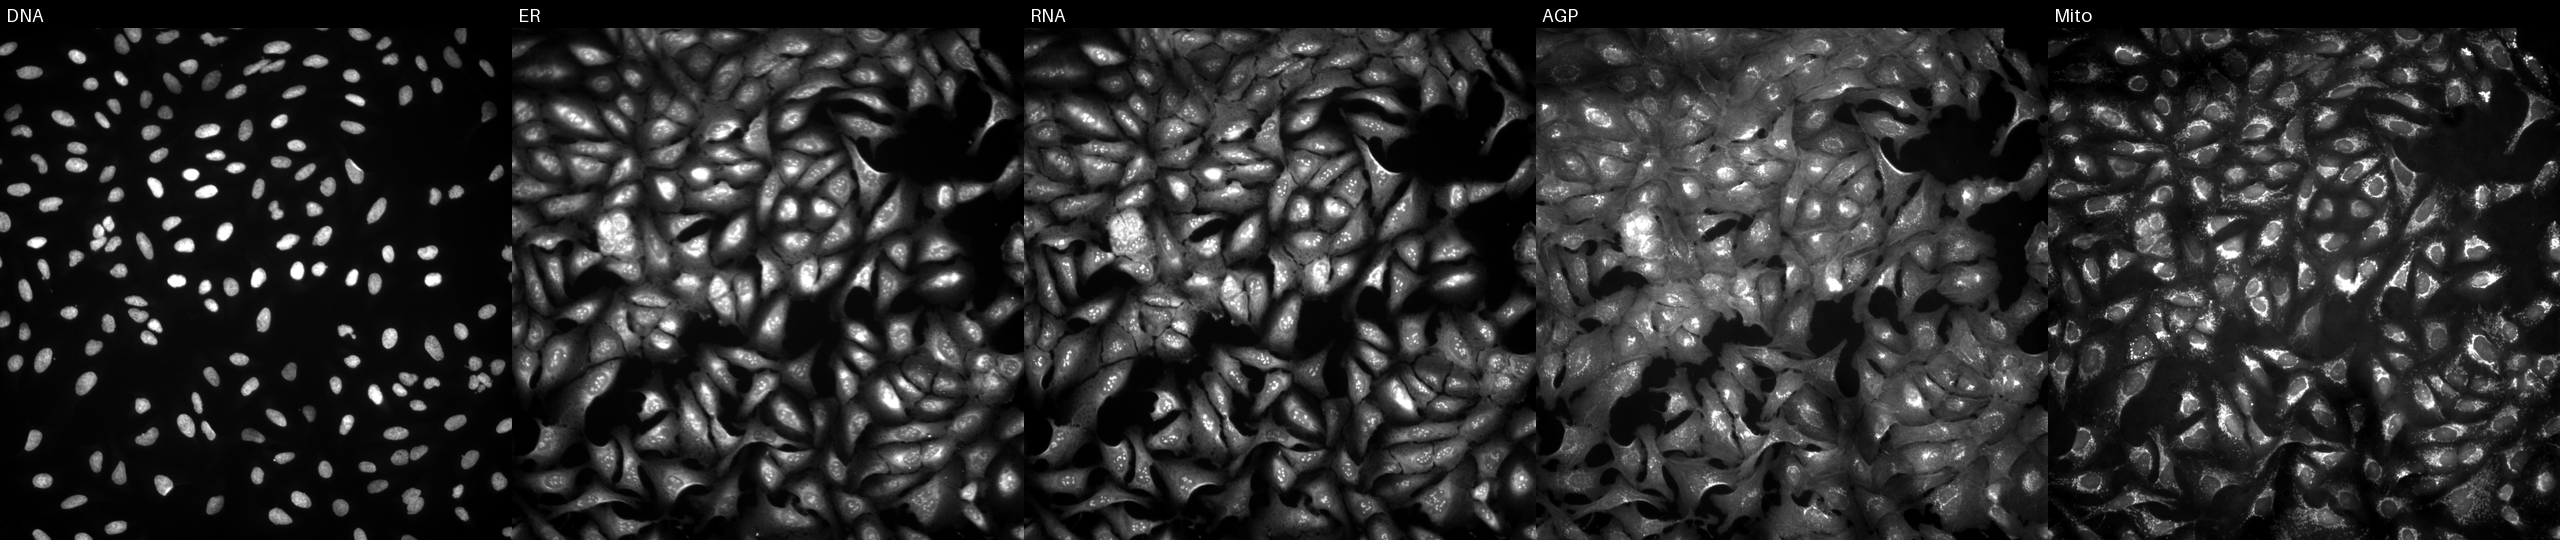
JUMP Cell Painting — ORF plate. U2OS cells transduced with an ORF construct for ERLIN1. Panels show, left to right, DNA (nuclei); ER (endoplasmic reticulum); RNA (nucleoli and cytoplasmic RNA); AGP (actin cytoskeleton, Golgi, and plasma membrane); Mito (mitochondria). Source 4, plate BR00121543, well F09.